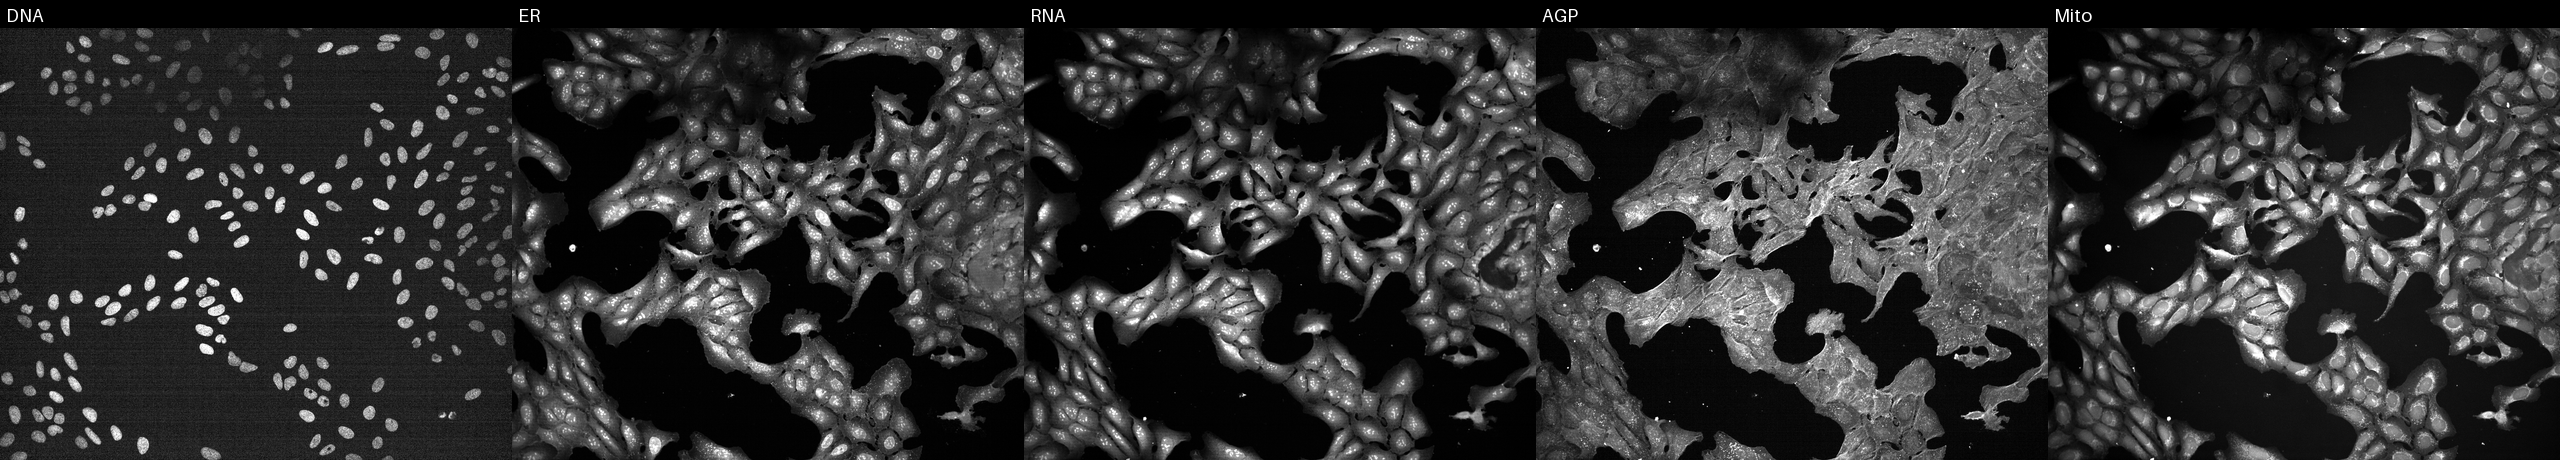
This image strip shows the five Cell Painting channels for a single field of U2OS cells exposed to a small-molecule compound (InChIKey UFJGFNHRMPMALC-UHFFFAOYSA-N) (JUMP id JCP2022_088849). The five panels, left to right, show DNA, ER, RNA, AGP, and Mito.